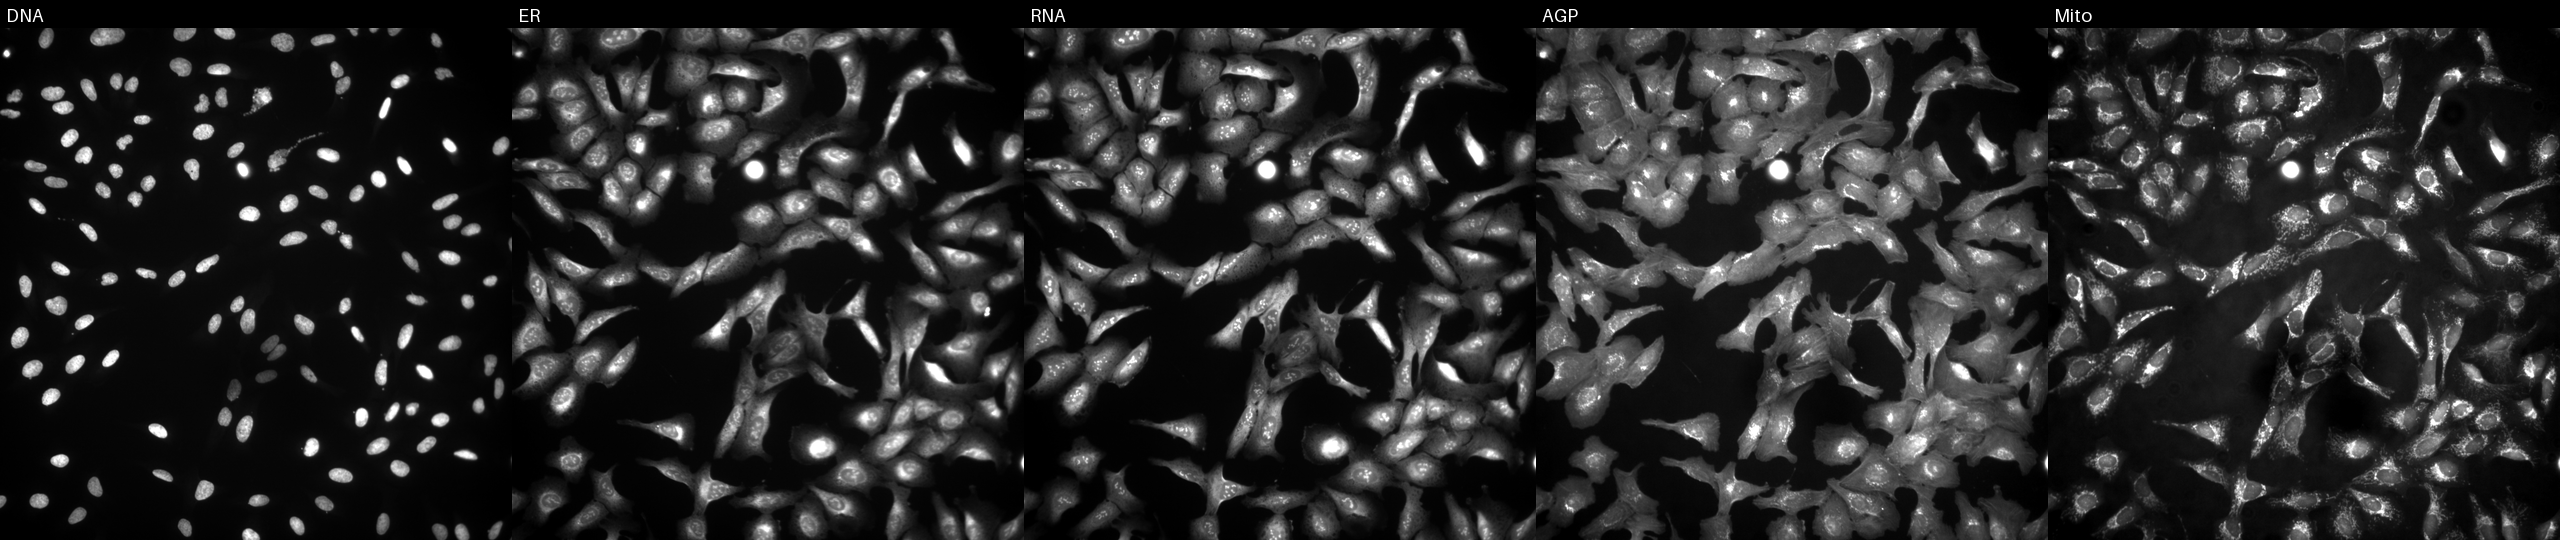
JUMP Cell Painting — ORF plate. U2OS cells overexpressing MYCT1 via ORF transduction. Channels (left→right): DNA (nuclei); ER (endoplasmic reticulum); RNA (nucleoli and cytoplasmic RNA); AGP (actin cytoskeleton, Golgi, and plasma membrane); Mito (mitochondria).